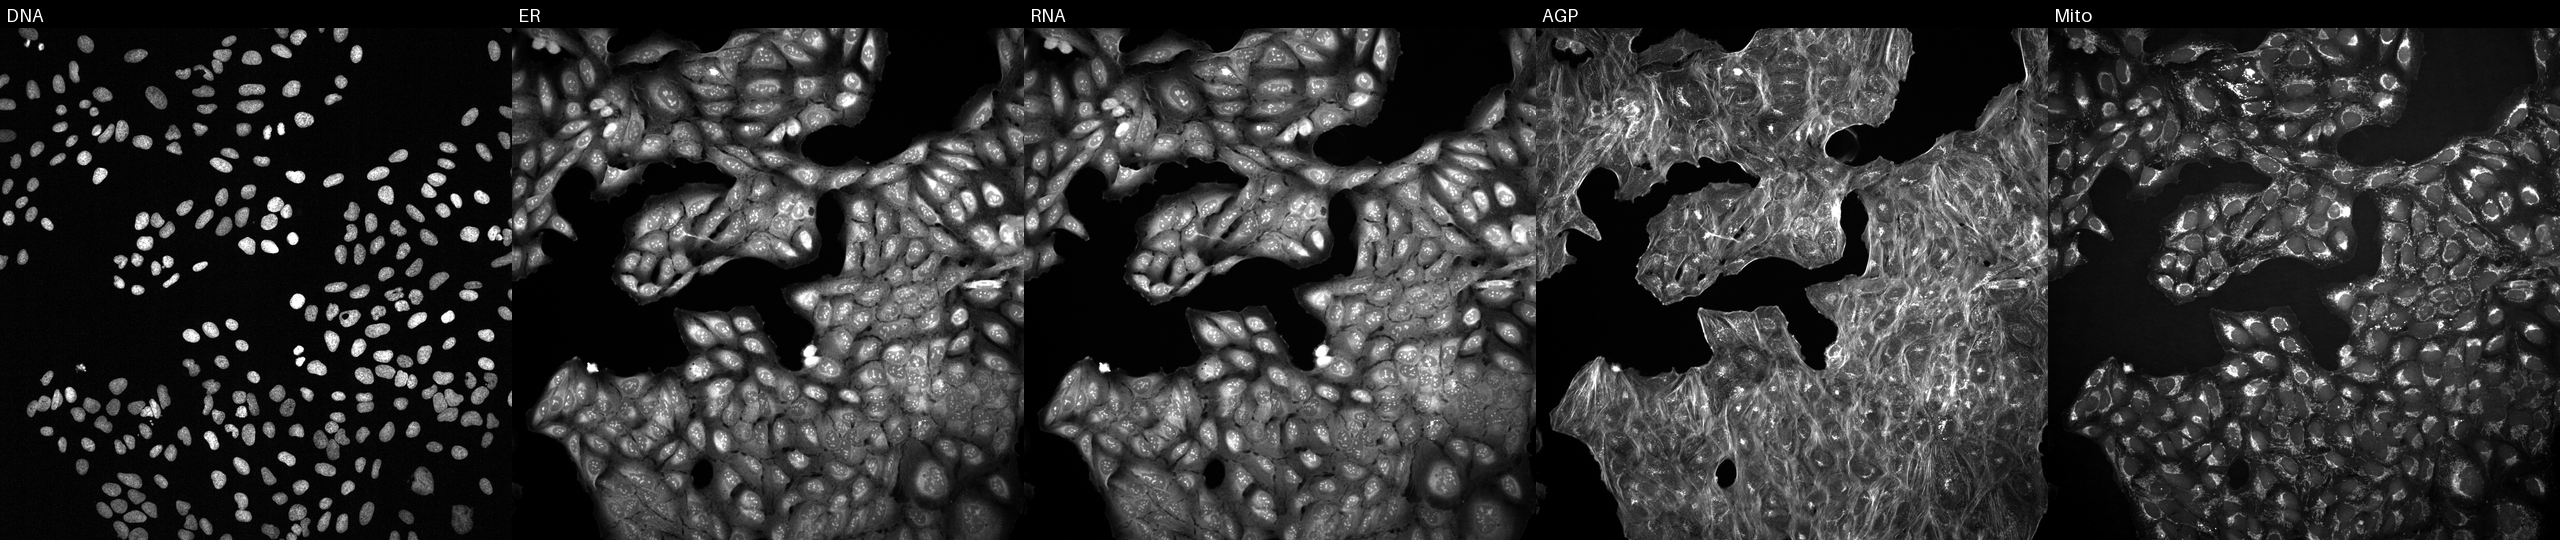
From left to right: Hoechst 33342, concanavalin A, SYTO 14, phalloidin and WGA, MitoTracker. U2OS osteosarcoma cells exposed to the positive-control compound aloxistatin. Cell Painting assay, JUMP-CP dataset.